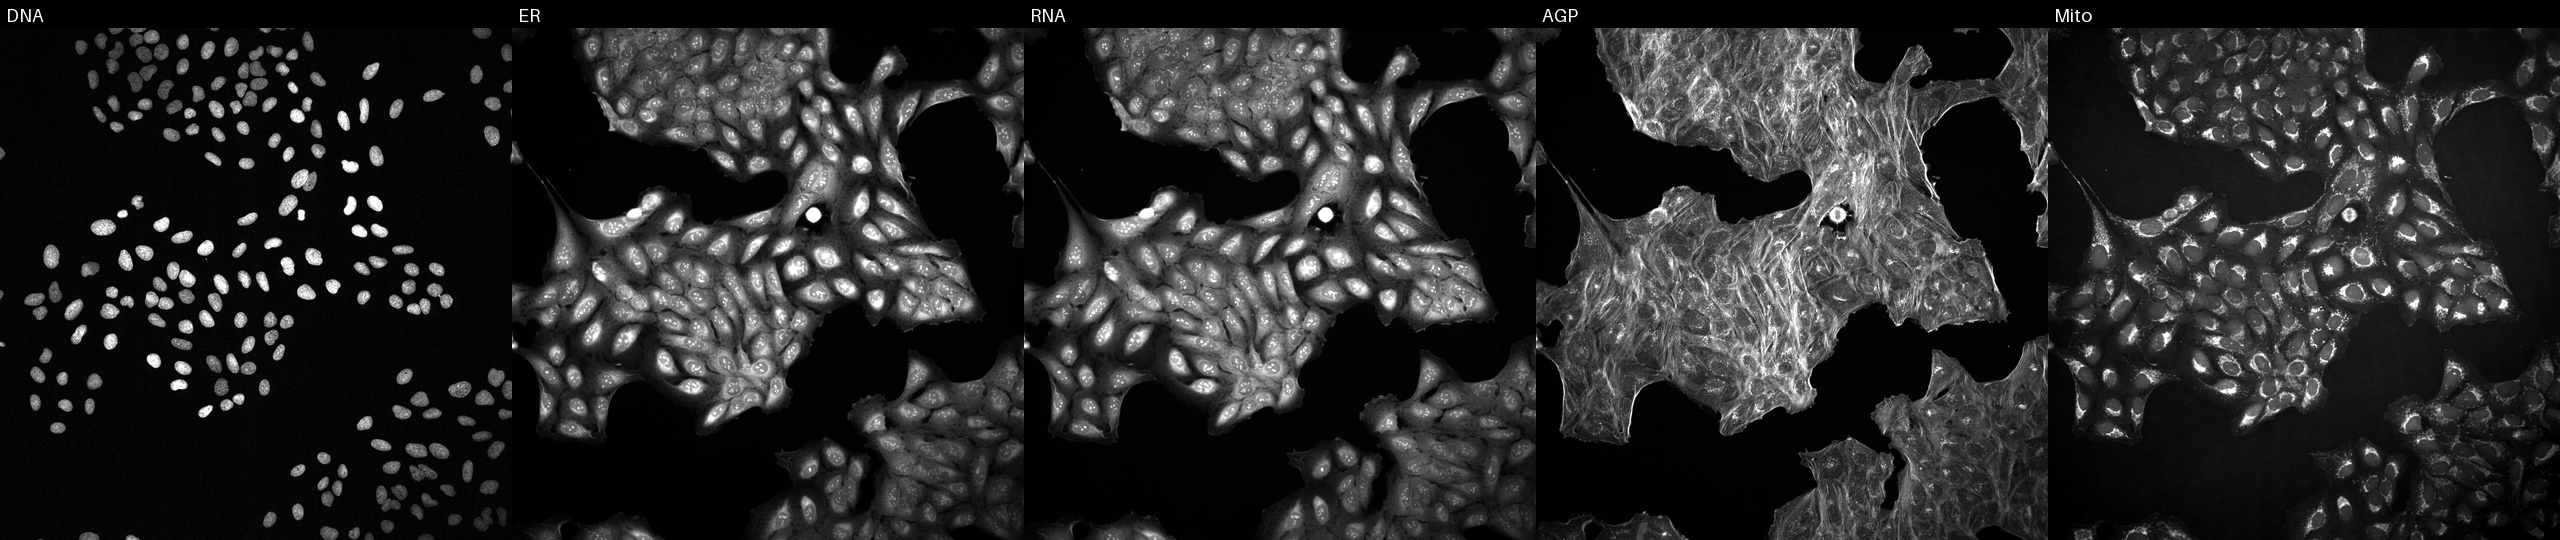
U2OS cells, Cell Painting assay, treated with a small-molecule compound (InChIKey XNOPRXBHLZRZKH-UHFFFAOYSA-N) (JUMP id JCP2022_104794). The five panels, left to right, show DNA (nuclei); ER (endoplasmic reticulum); RNA (nucleoli and cytoplasmic RNA); AGP (actin cytoskeleton, Golgi, and plasma membrane); Mito (mitochondria). Each panel is percentile-stretched 16-bit fluorescence. Source 2, plate 1053600674, well D21.